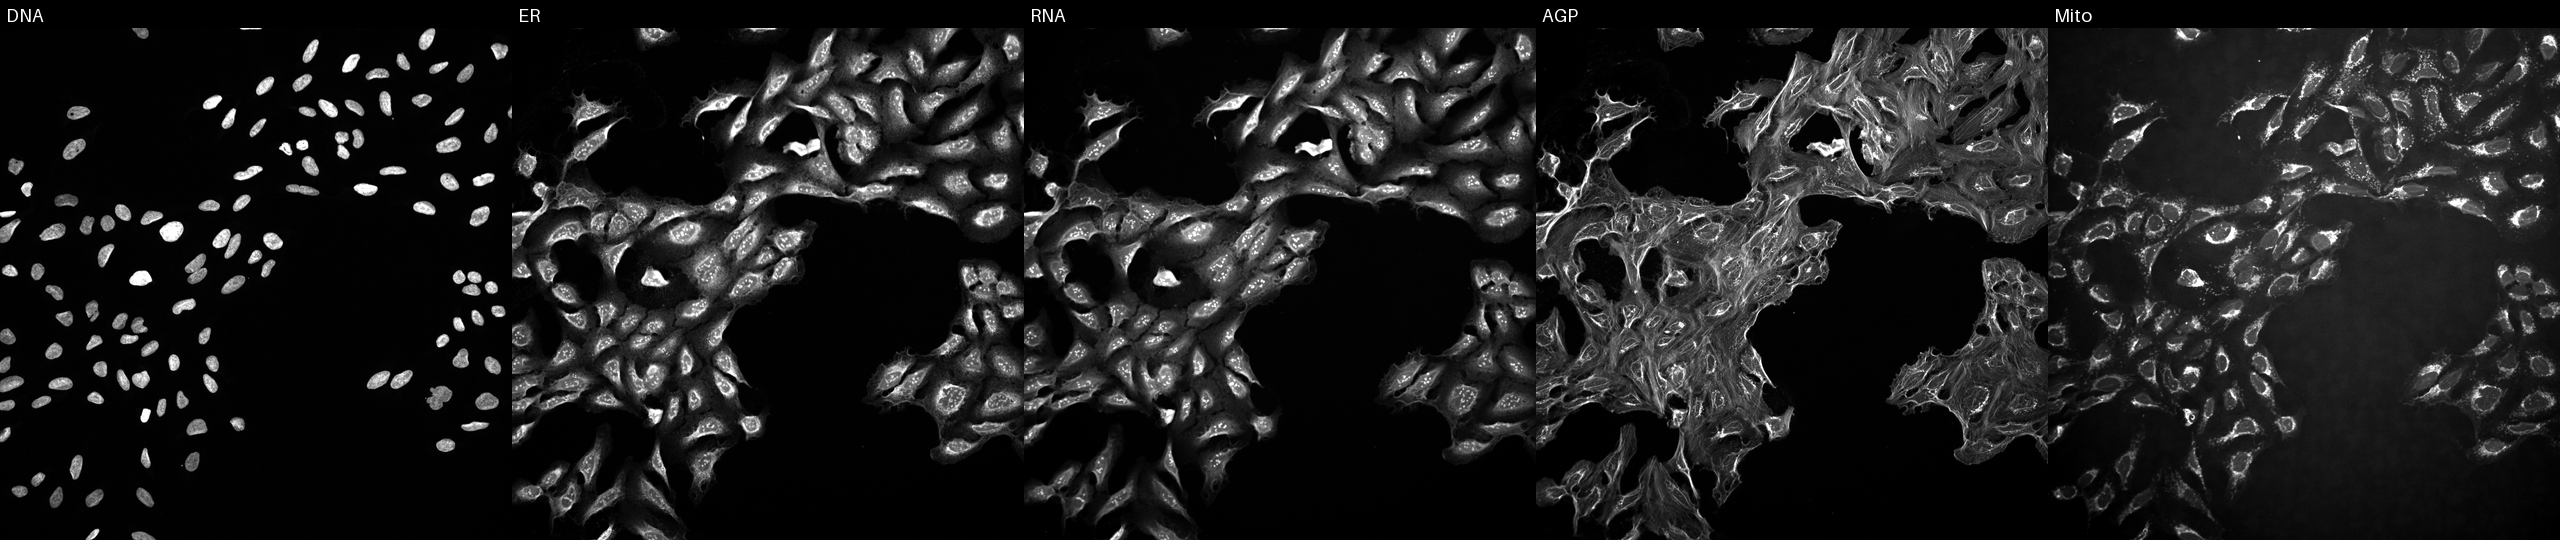
JUMP Cell Painting — TARGET2 plate. U2OS cells treated with a small-molecule compound (InChIKey BOFQWVMAQOTZIW-UHFFFAOYSA-N). From left to right: DNA (nuclei); ER (endoplasmic reticulum); RNA (nucleoli and cytoplasmic RNA); AGP (actin cytoskeleton, Golgi, and plasma membrane); Mito (mitochondria).